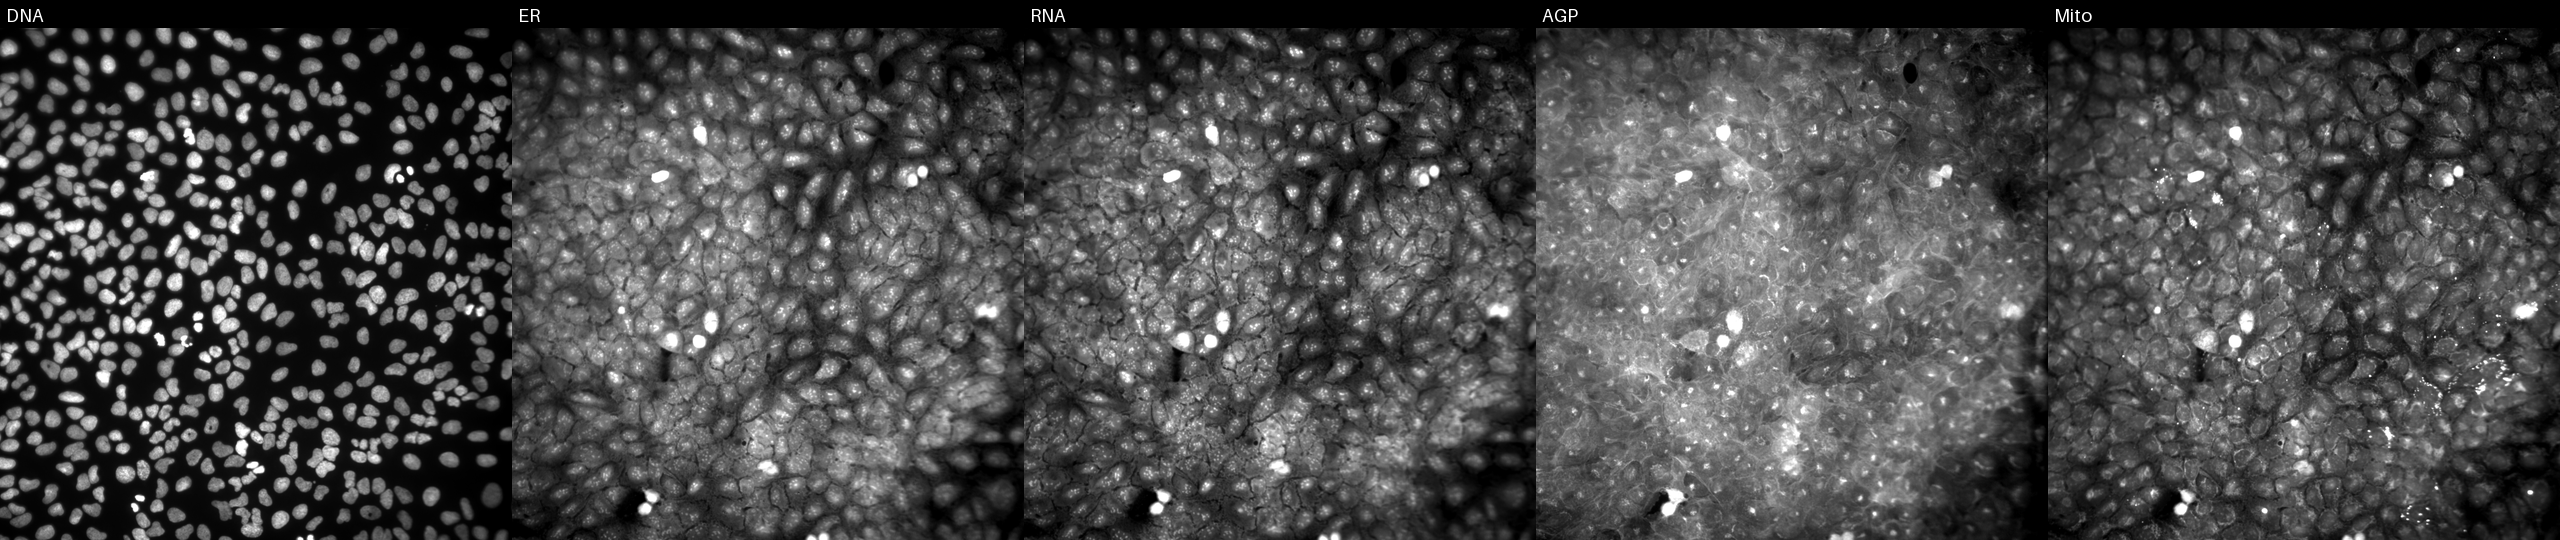
U2OS cells, Cell Painting assay, perturbed with a small-molecule compound (InChIKey SDSZHYWMQMNLID-UHFFFAOYSA-N) (JUMP id JCP2022_082529). Channels (left→right): DNA, ER, RNA, AGP, and Mito. Each panel is percentile-stretched 16-bit fluorescence. Source 9, plate GR00003382, well AA46.